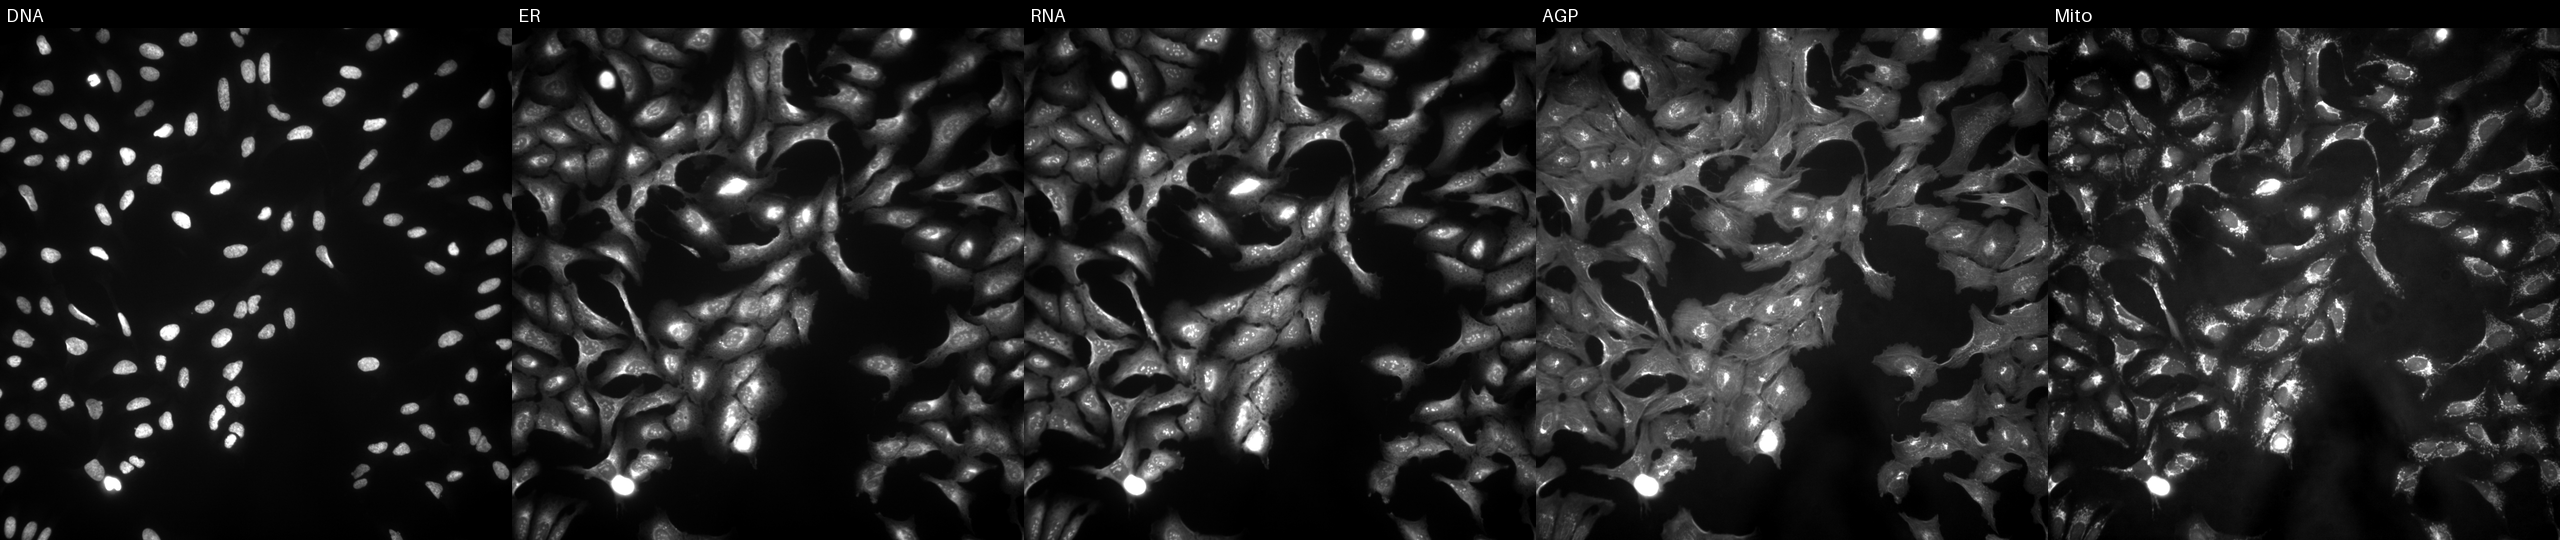
Five-channel Cell Painting image of U2OS cells with STRADB overexpressed (ORF). From left to right: Hoechst 33342, concanavalin A, SYTO 14, phalloidin and WGA, MitoTracker. Source 4, plate BR00123506, well B18.